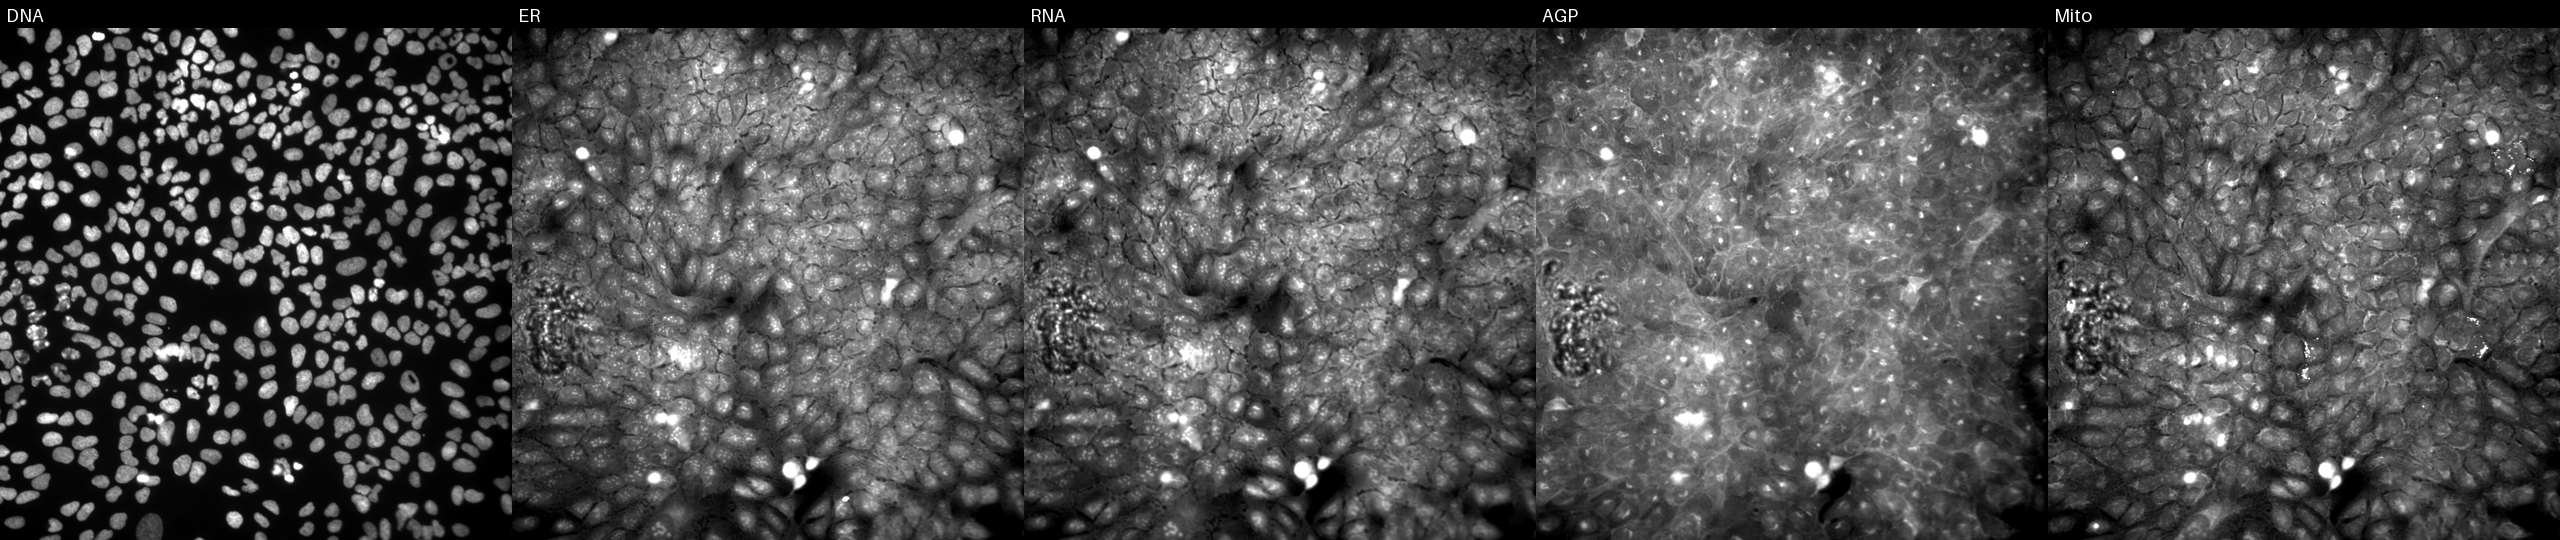
Channels (left→right): DNA, ER, RNA, AGP, and Mito. U2OS osteosarcoma cells exposed to a small-molecule compound (InChIKey ROIYTXOVLMPSOI-UHFFFAOYSA-N) (JUMP id JCP2022_079676). Cell Painting assay, JUMP-CP dataset.